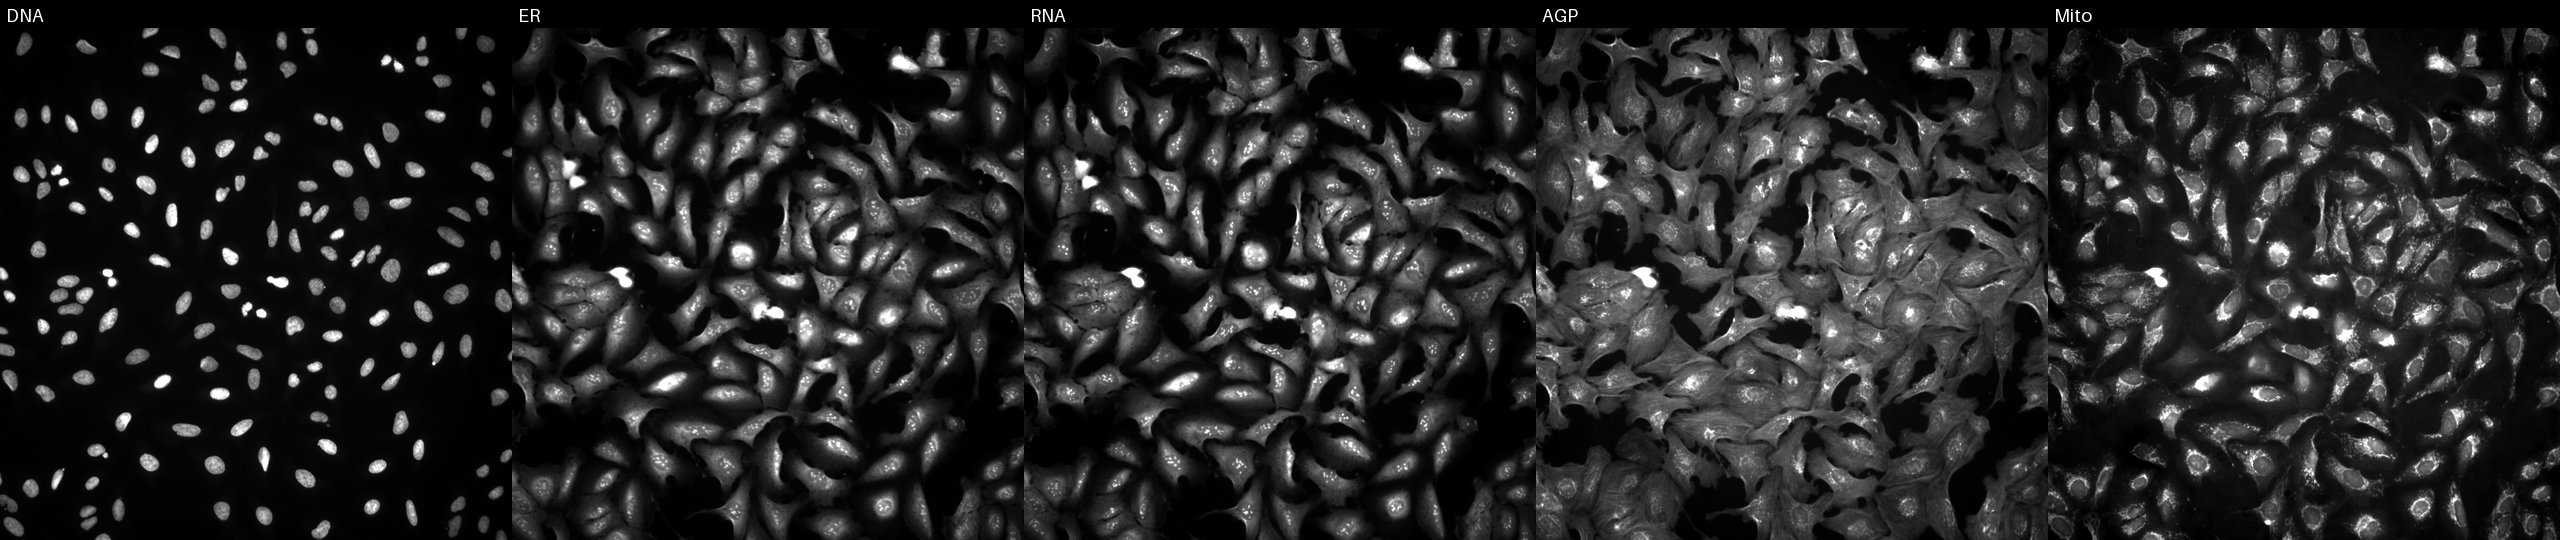
Five-channel Cell Painting image of U2OS cells transduced with an ORF construct for POLR2J. The five panels, left to right, show Hoechst 33342, concanavalin A, SYTO 14, phalloidin and WGA, MitoTracker.